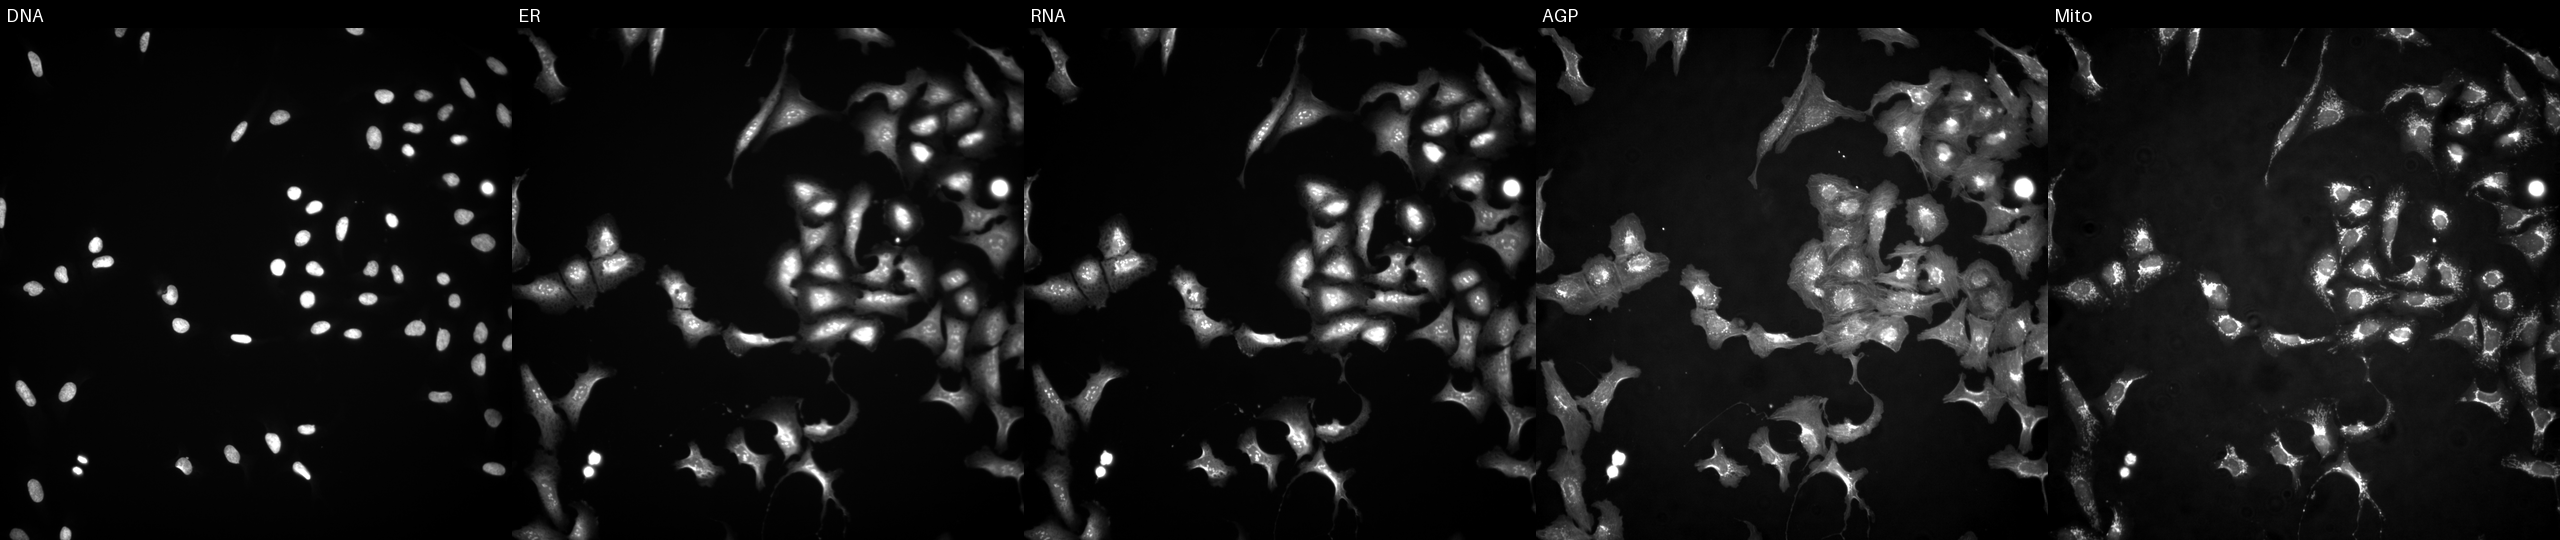
High-content fluorescence microscopy (Cell Painting). Cell line: U2OS. Perturbation: with RUVBL2 overexpressed (ORF). Channels (left→right): DNA, ER, RNA, AGP, and Mito.